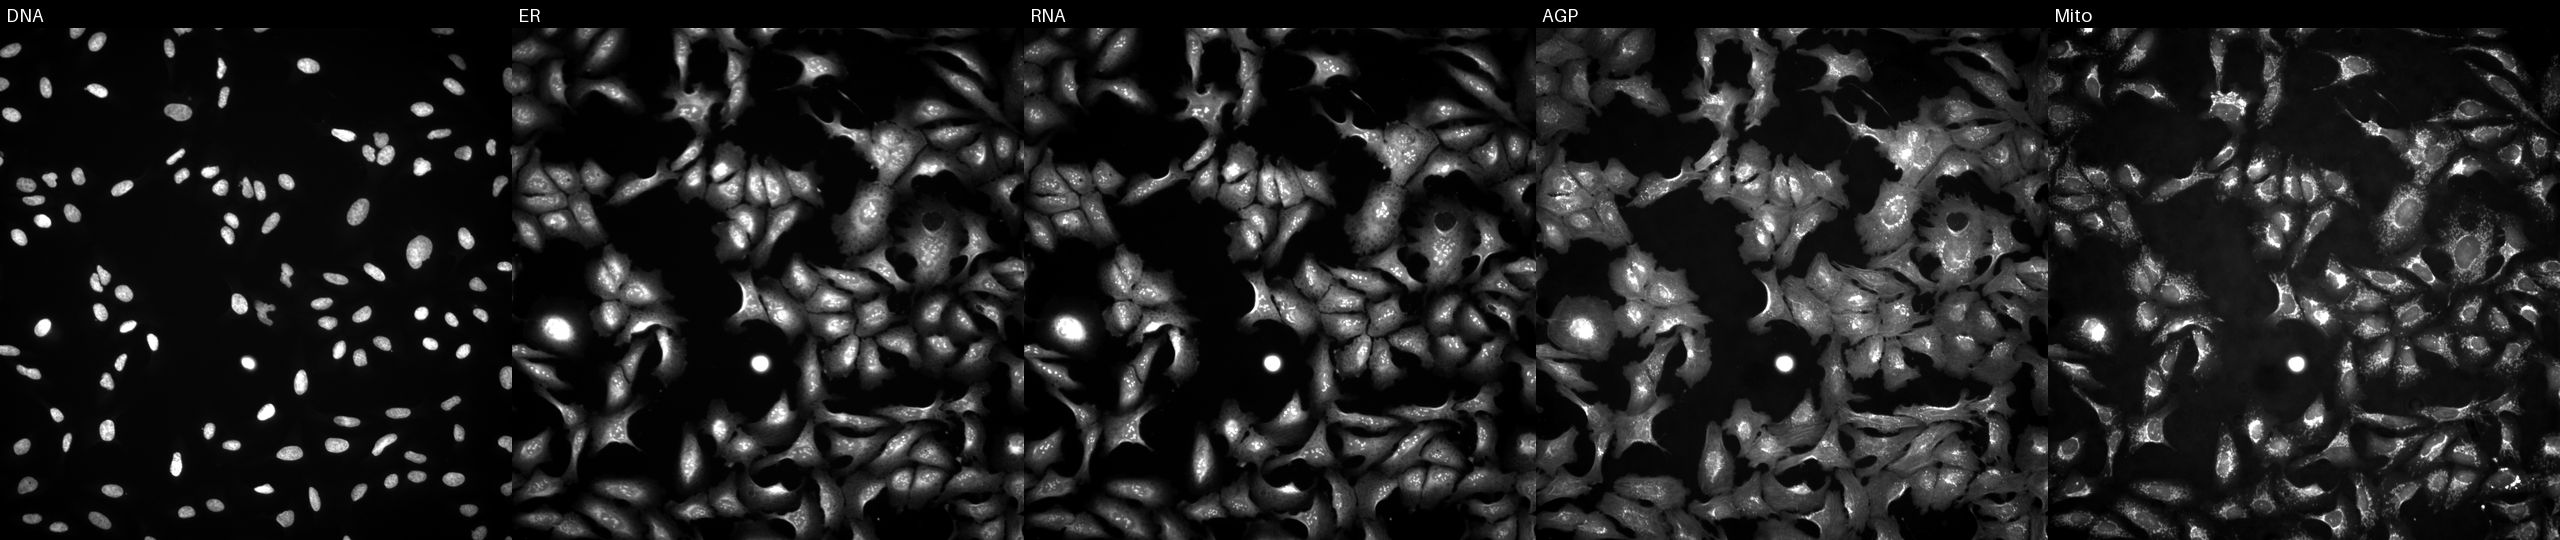
This image strip shows the five Cell Painting channels for a single field of U2OS cells overexpressing RPS6KL1 via ORF transduction. The five panels, left to right, show Hoechst 33342, concanavalin A, SYTO 14, phalloidin and WGA, MitoTracker. Source 4, plate BR00124787, well F07.